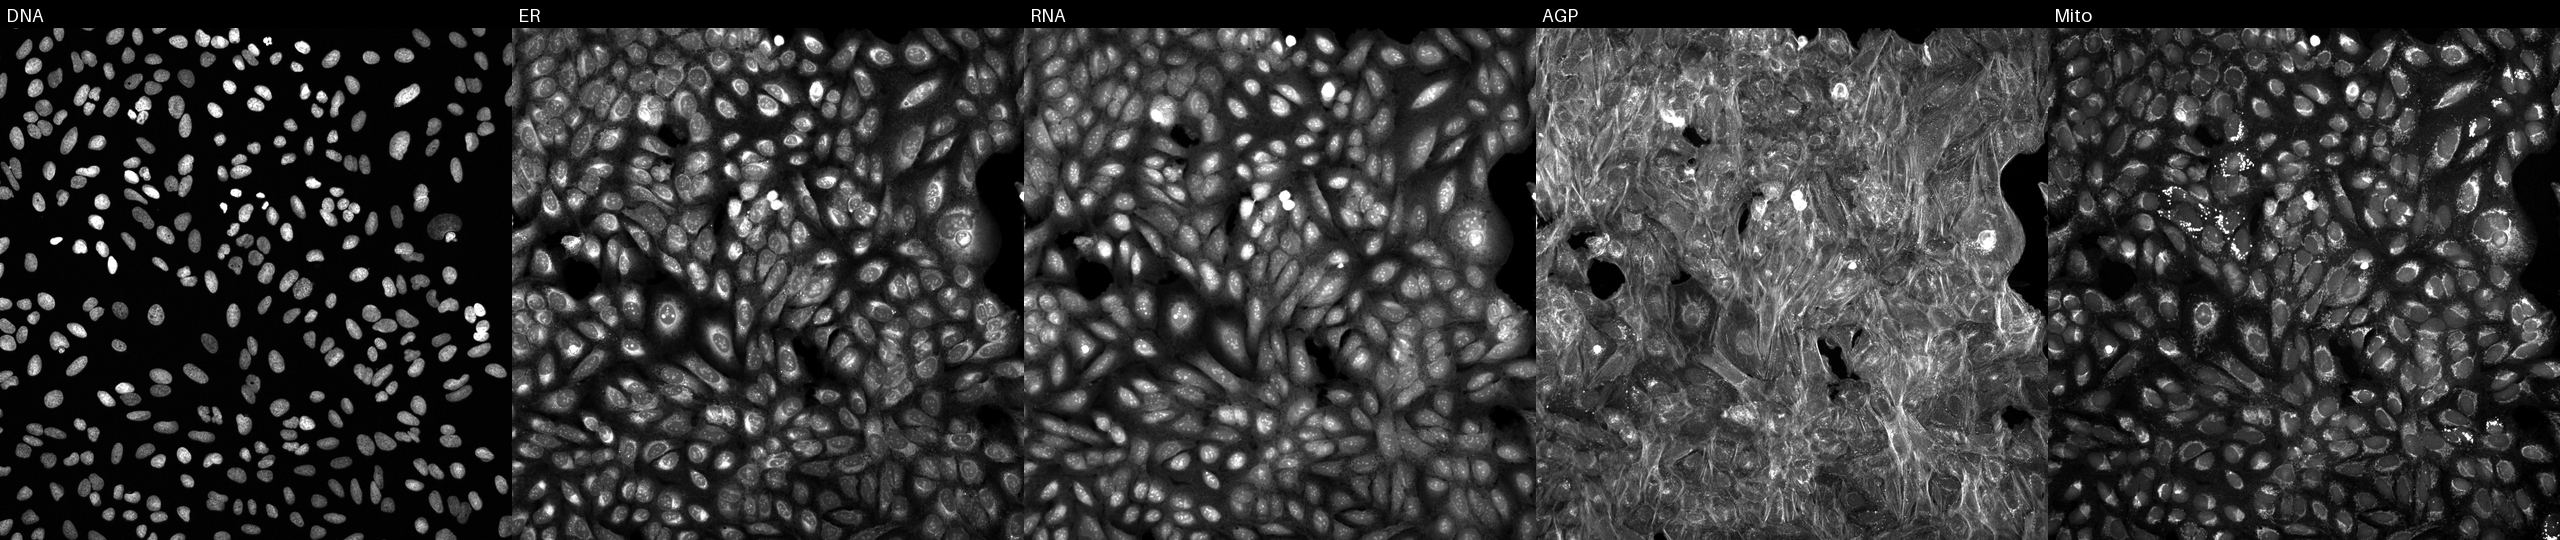
From left to right: Hoechst 33342, concanavalin A, SYTO 14, phalloidin and WGA, MitoTracker. U2OS osteosarcoma cells perturbed with a small-molecule compound (InChIKey DMWVGXGXHPOEPT-UHFFFAOYSA-N) [SMILES: COc1cc2[nH]cnc(=Nc3ccc(Oc4ccccc4)cc3)c2cc1OC]. Cell Painting assay, JUMP-CP dataset. Source 6, plate 110000294901, well E02.